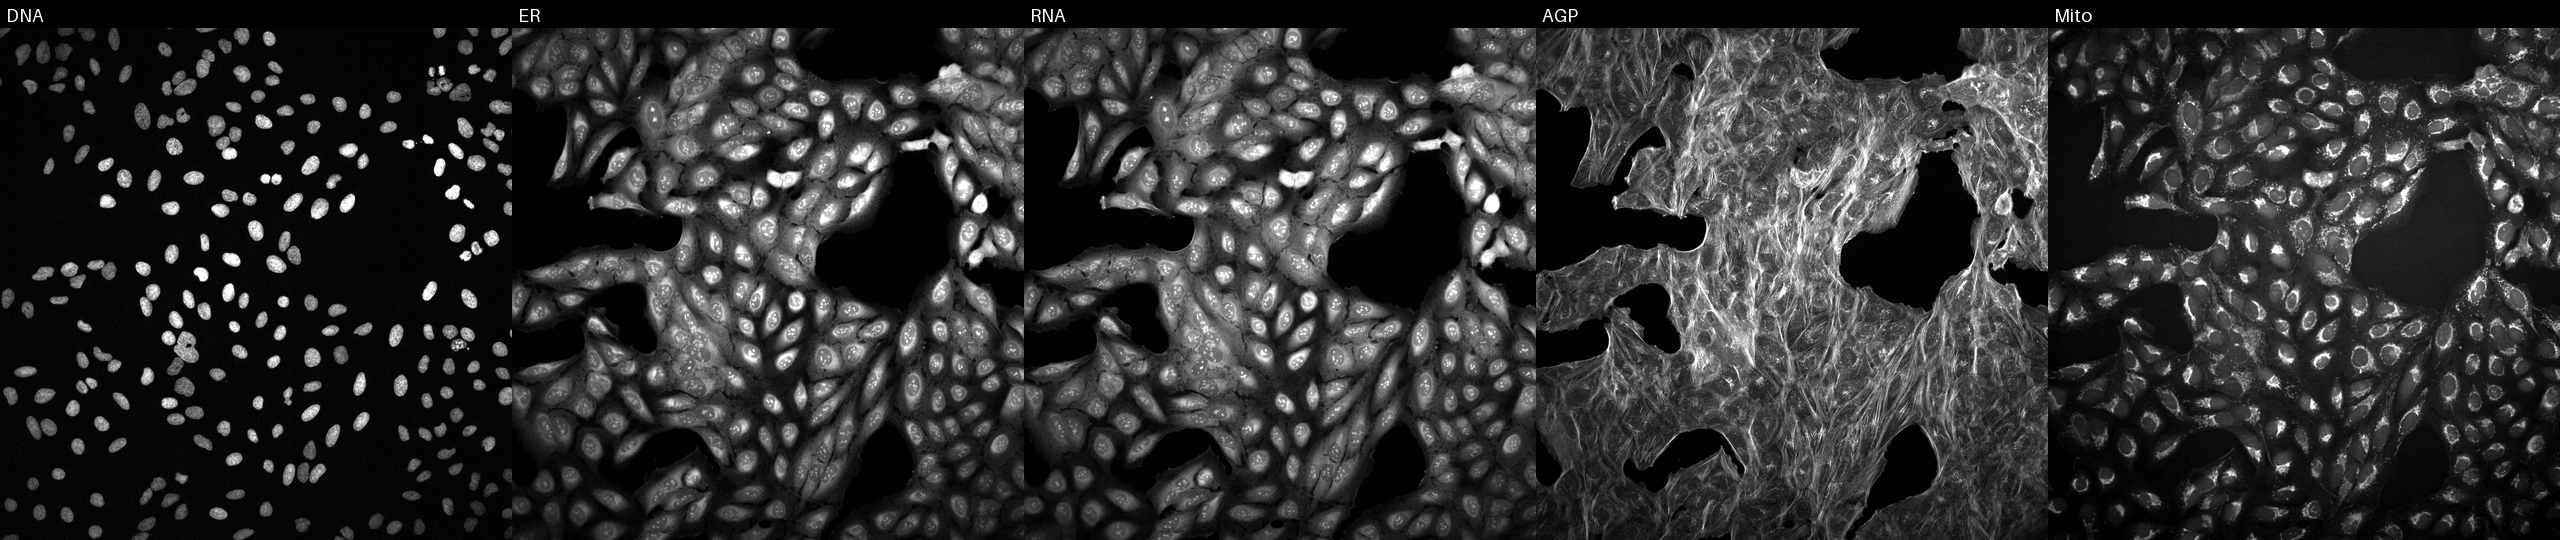
This image strip shows the five Cell Painting channels for a single field of U2OS cells with an unidentified perturbation (not annotated in JUMP metadata). From left to right: Hoechst 33342, concanavalin A, SYTO 14, phalloidin and WGA, MitoTracker.